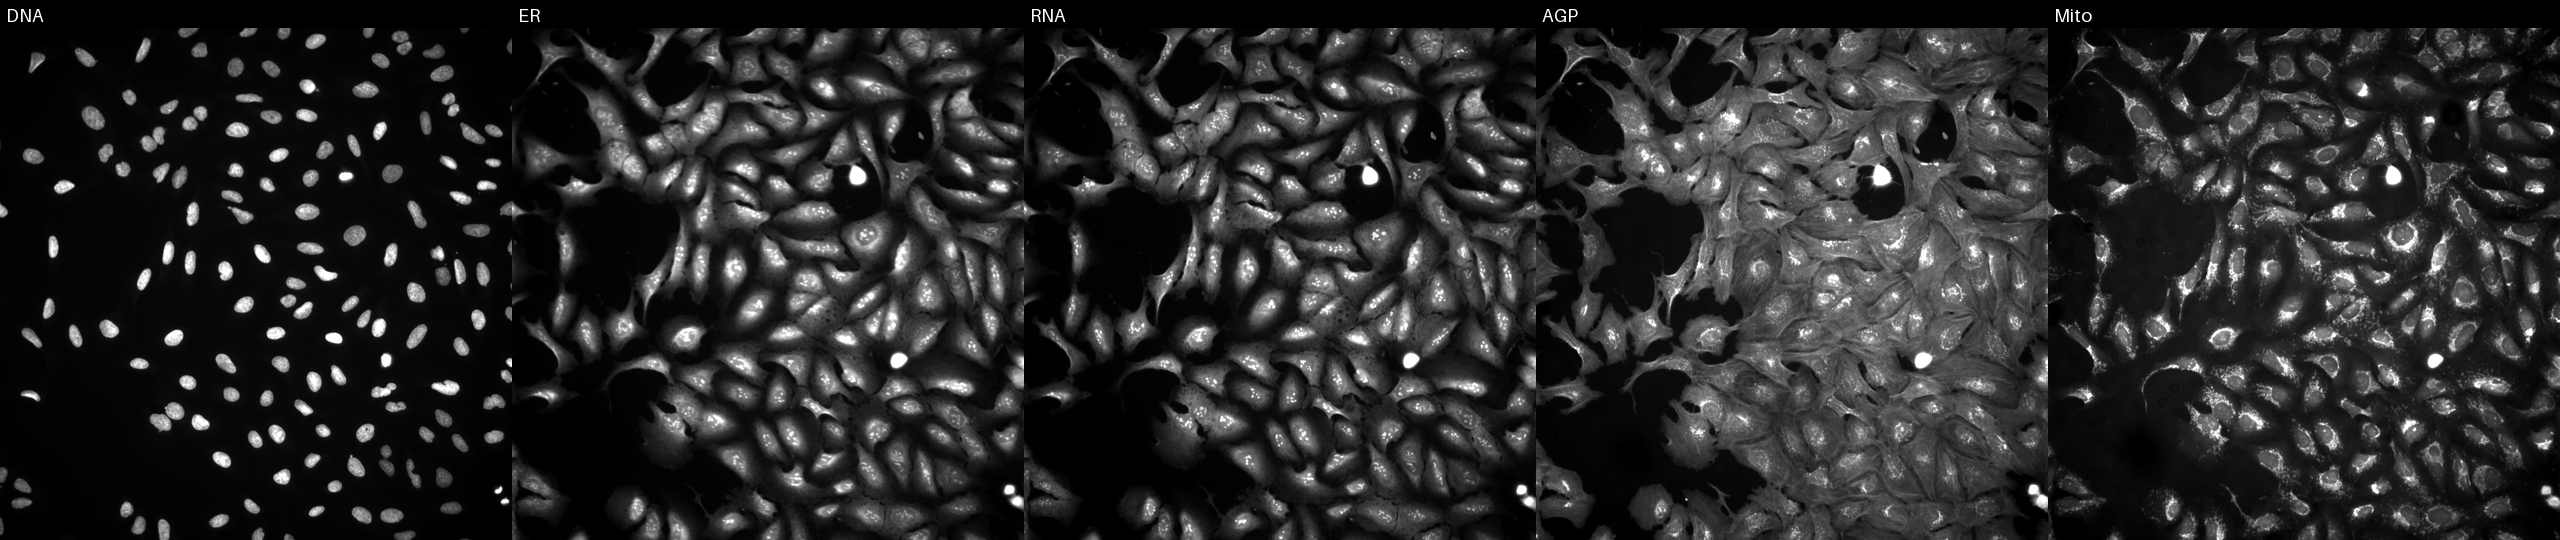
Five-channel Cell Painting image of U2OS cells with BAGE overexpressed (ORF) (JUMP id JCP2022_900139). The five panels, left to right, show DNA, ER, RNA, AGP, and Mito. Source 4, plate BR00124784, well P03.